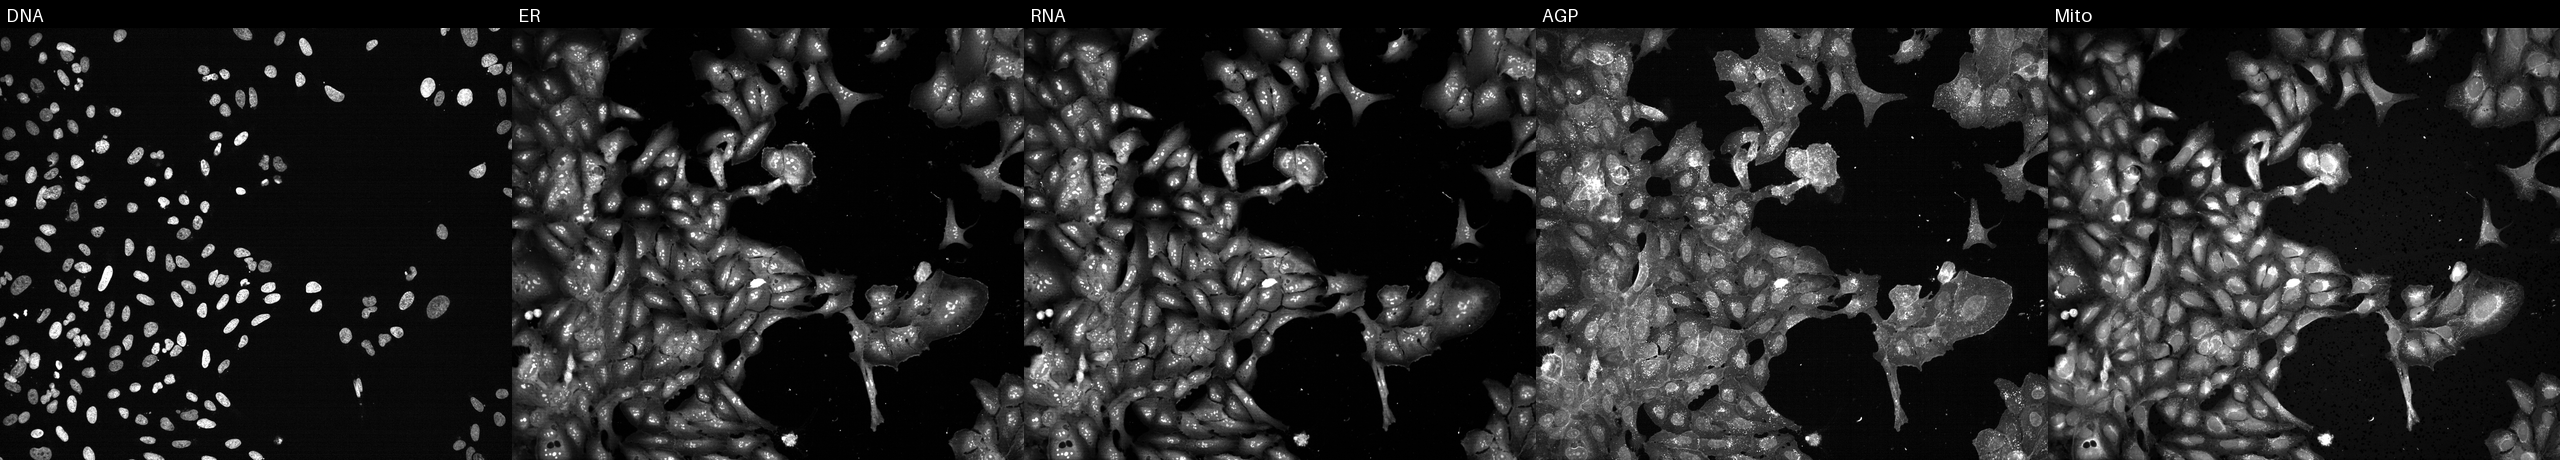
JUMP Cell Painting — CRISPR plate. U2OS cells CRISPR-edited to disrupt TCN2. Channels (left→right): DNA, ER, RNA, AGP, and Mito.